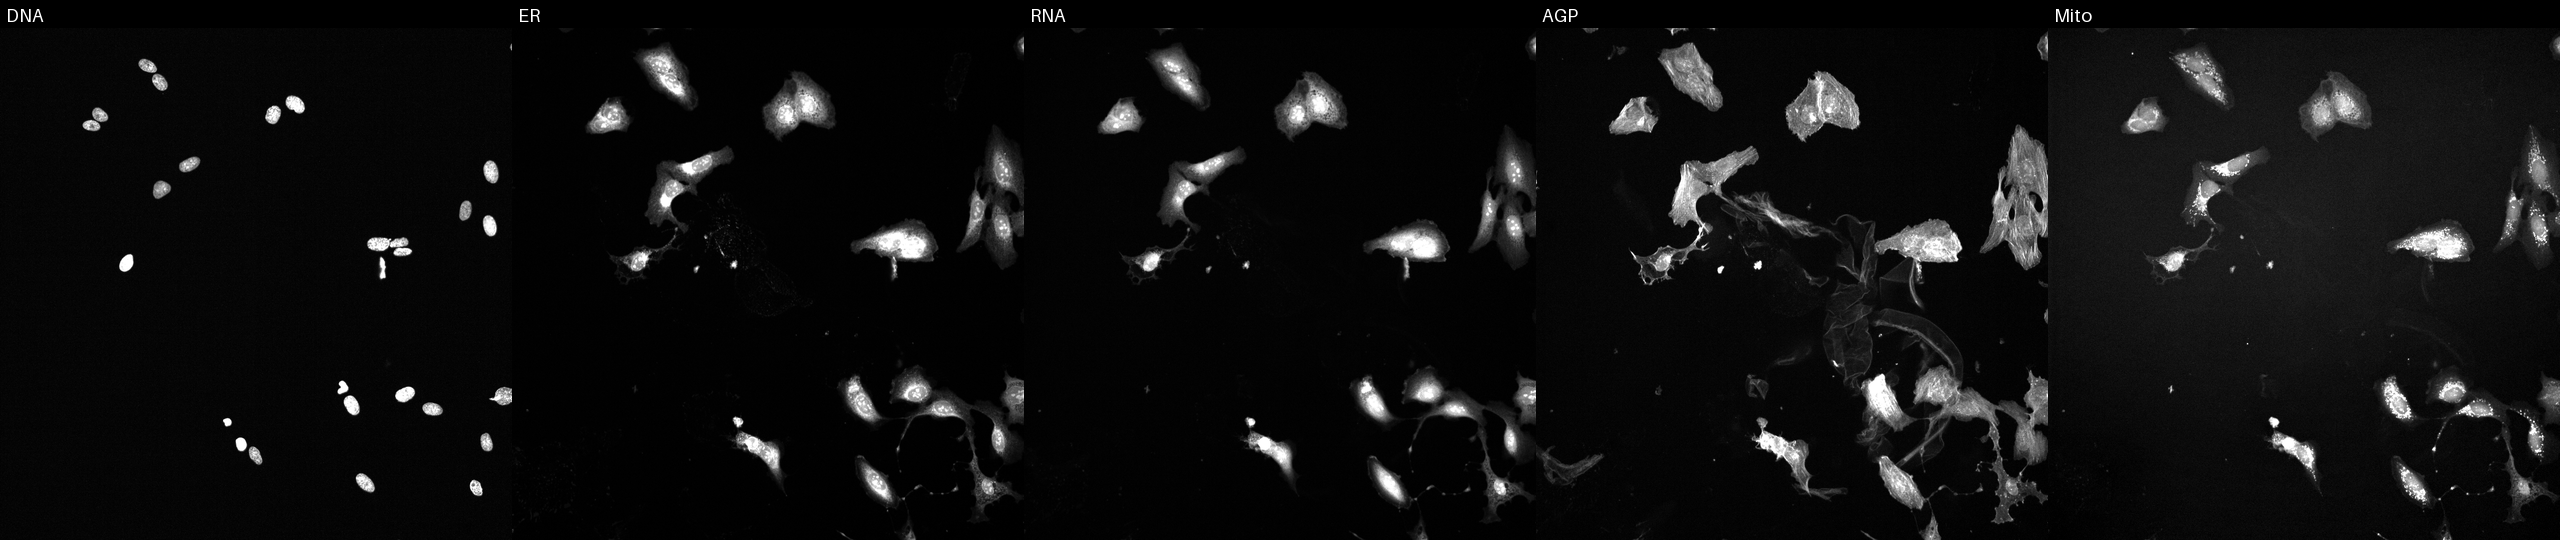
U2OS cells, Cell Painting assay, exposed to a small-molecule compound. Panels show, left to right, DNA, ER, RNA, AGP, and Mito. Each panel is percentile-stretched 16-bit fluorescence.